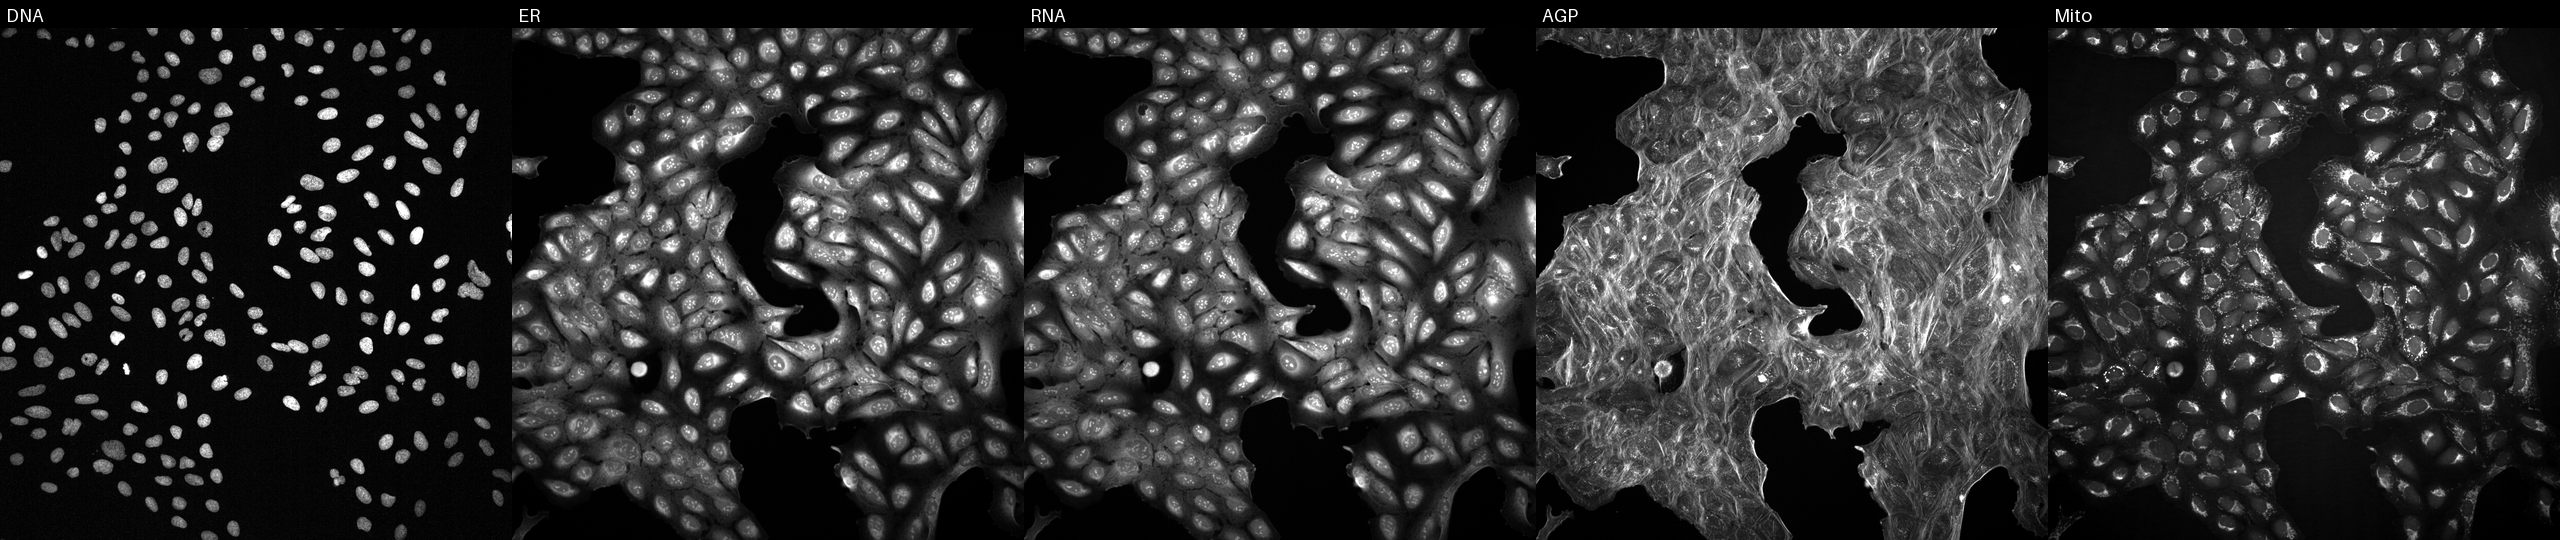
The five panels, left to right, show DNA (nuclei); ER (endoplasmic reticulum); RNA (nucleoli and cytoplasmic RNA); AGP (actin cytoskeleton, Golgi, and plasma membrane); Mito (mitochondria). U2OS osteosarcoma cells exposed to DMSO alone as a negative control. Cell Painting assay, JUMP-CP dataset.